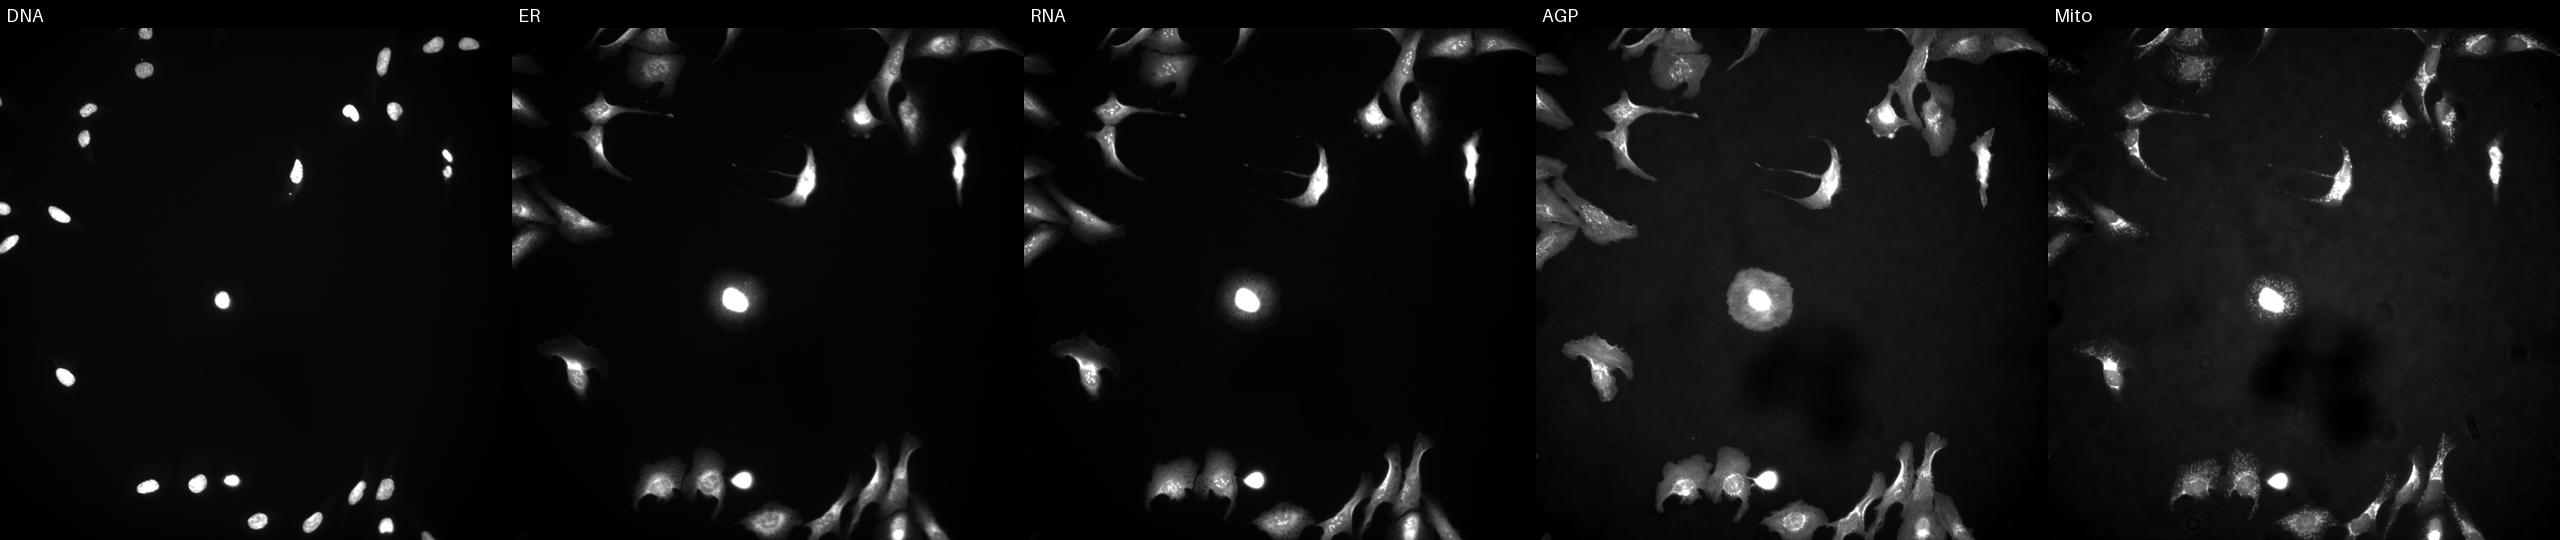
U2OS cells, Cell Painting assay, expressing eGFP (ORF positive control). Panels show, left to right, DNA (nuclei); ER (endoplasmic reticulum); RNA (nucleoli and cytoplasmic RNA); AGP (actin cytoskeleton, Golgi, and plasma membrane); Mito (mitochondria). Each panel is percentile-stretched 16-bit fluorescence.